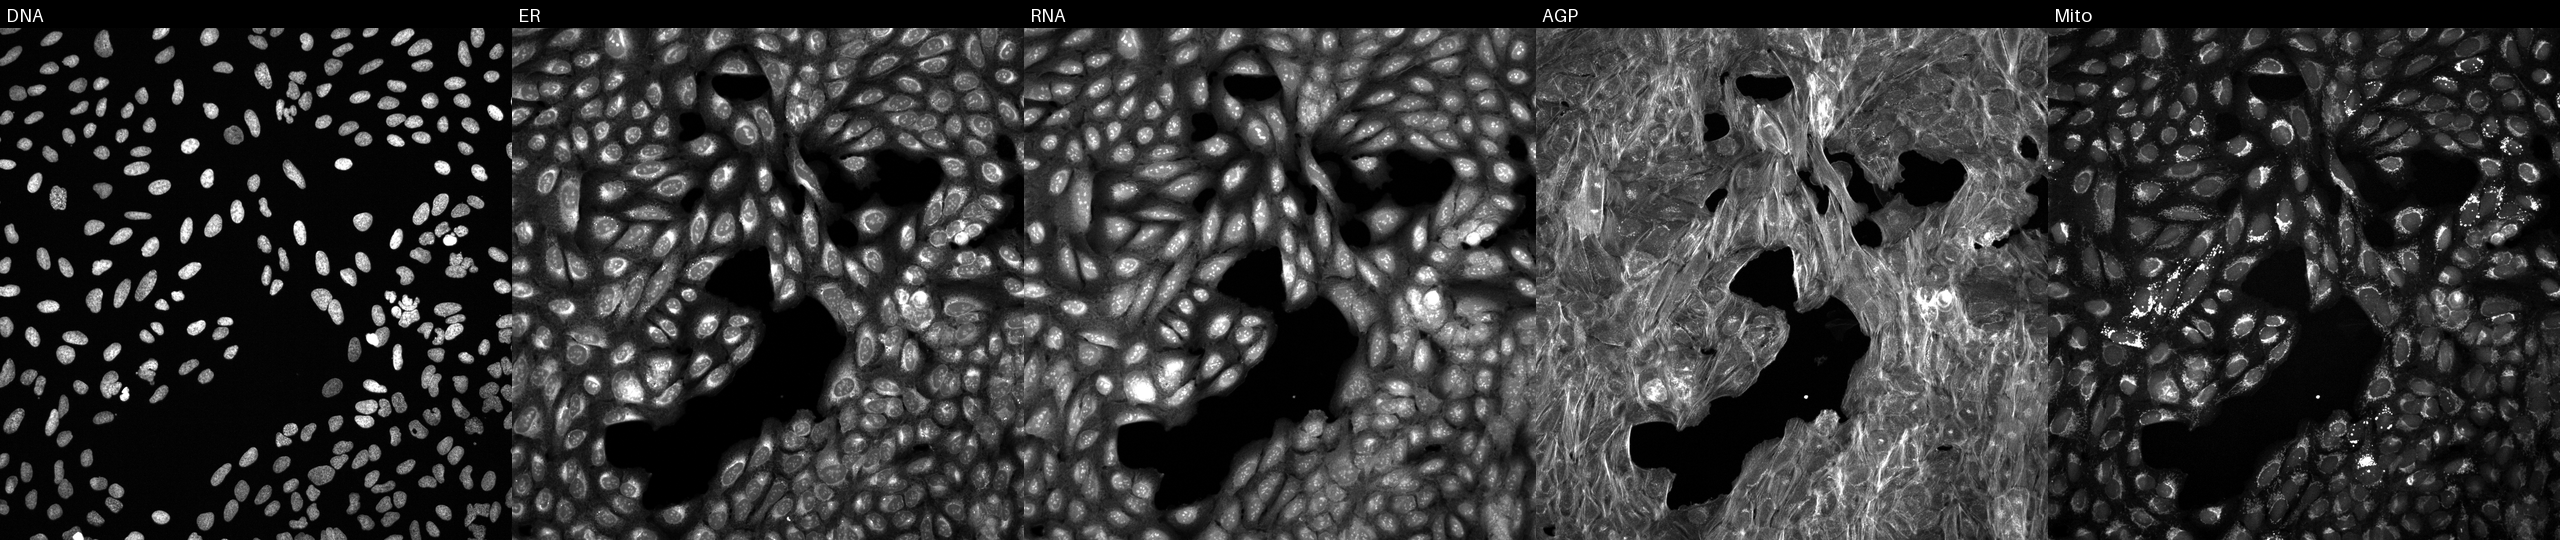
High-content fluorescence microscopy (Cell Painting). Cell line: U2OS. Perturbation: exposed to a small-molecule compound (InChIKey LENAOSUNLFINGM-UHFFFAOYSA-N). The five panels, left to right, show DNA (nuclei); ER (endoplasmic reticulum); RNA (nucleoli and cytoplasmic RNA); AGP (actin cytoskeleton, Golgi, and plasma membrane); Mito (mitochondria).